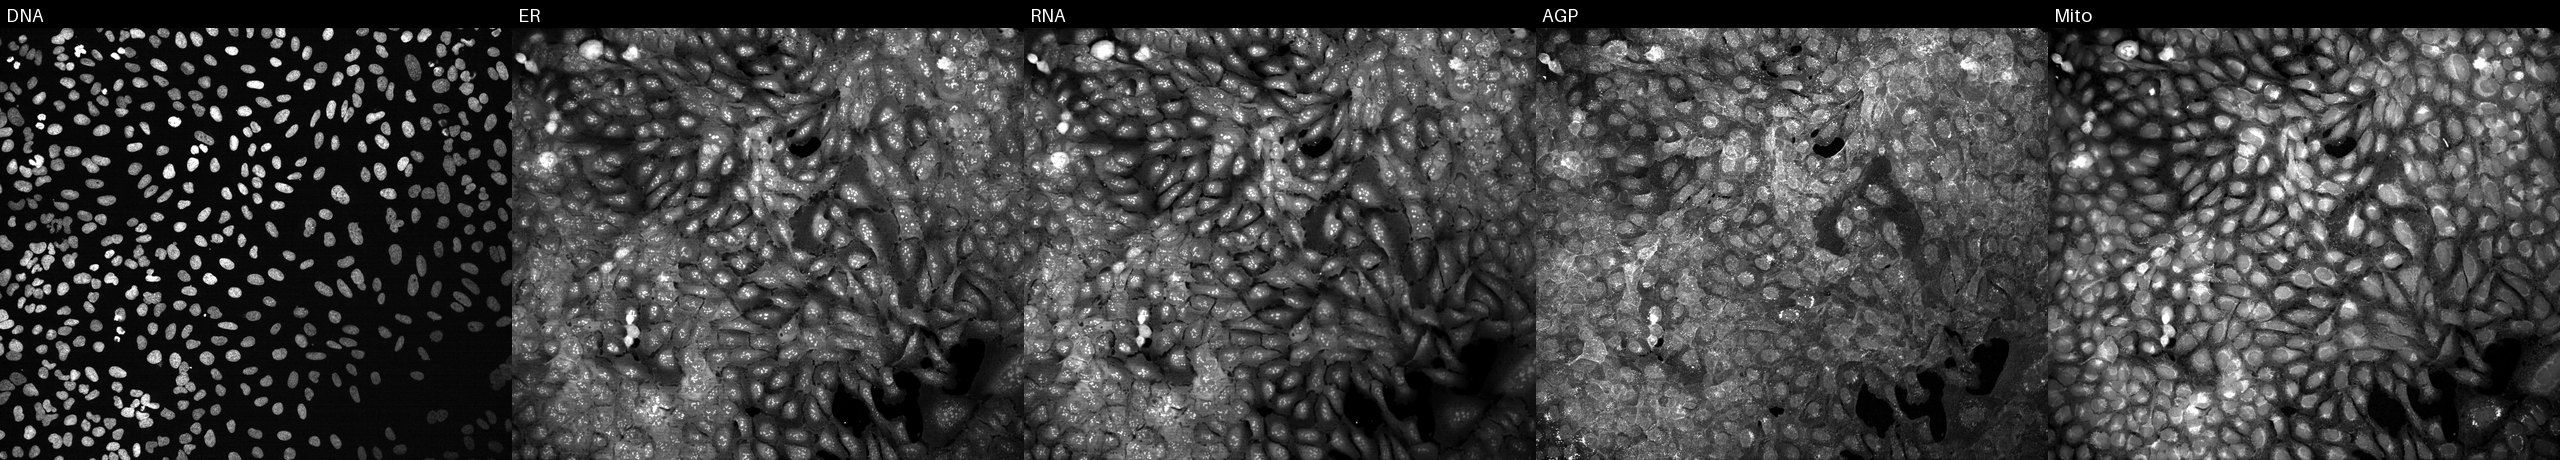
U2OS cells, Cell Painting assay, following CRISPR knockout of ARL4A (JUMP id JCP2022_800587). Panels show, left to right, DNA, ER, RNA, AGP, and Mito. Each panel is percentile-stretched 16-bit fluorescence. Source 13, plate CP-CC9-R1-02, well O22.